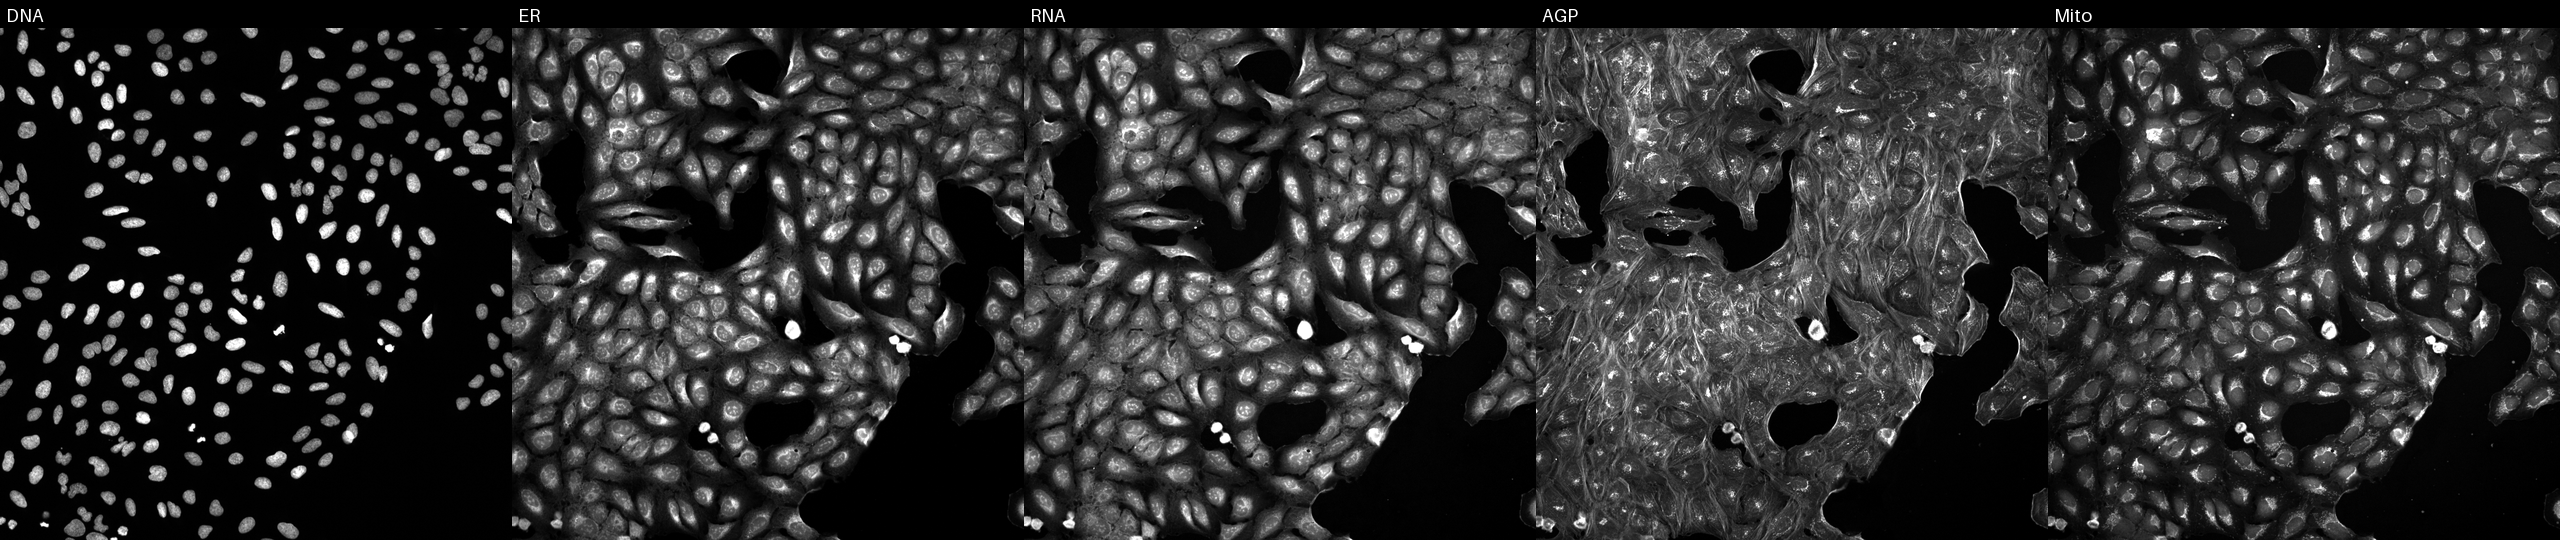
Five-channel Cell Painting image of U2OS cells perturbed with a small-molecule compound (InChIKey MJVAVZPDRWSRRC-UHFFFAOYSA-N). From left to right: DNA (nuclei); ER (endoplasmic reticulum); RNA (nucleoli and cytoplasmic RNA); AGP (actin cytoskeleton, Golgi, and plasma membrane); Mito (mitochondria). Source 5, plate ACPJUM032, well H05.